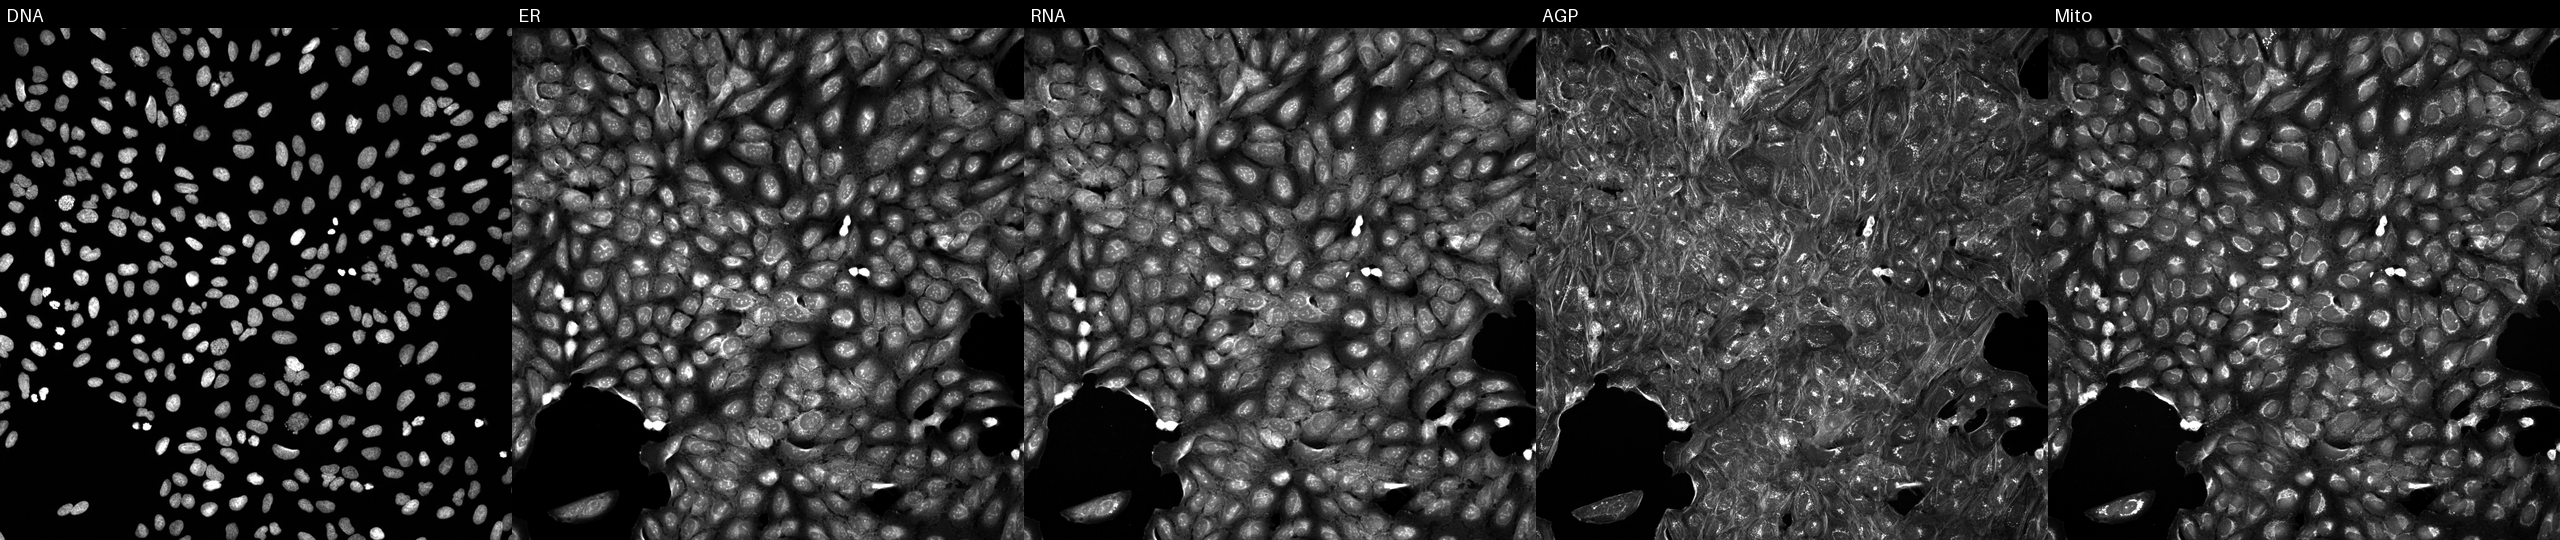
High-content fluorescence microscopy (Cell Painting). Cell line: U2OS. Perturbation: perturbed with a small-molecule compound (InChIKey WQYDAFTYPFRUET-UHFFFAOYSA-N) (JUMP id JCP2022_100597). From left to right: Hoechst 33342, concanavalin A, SYTO 14, phalloidin and WGA, MitoTracker.